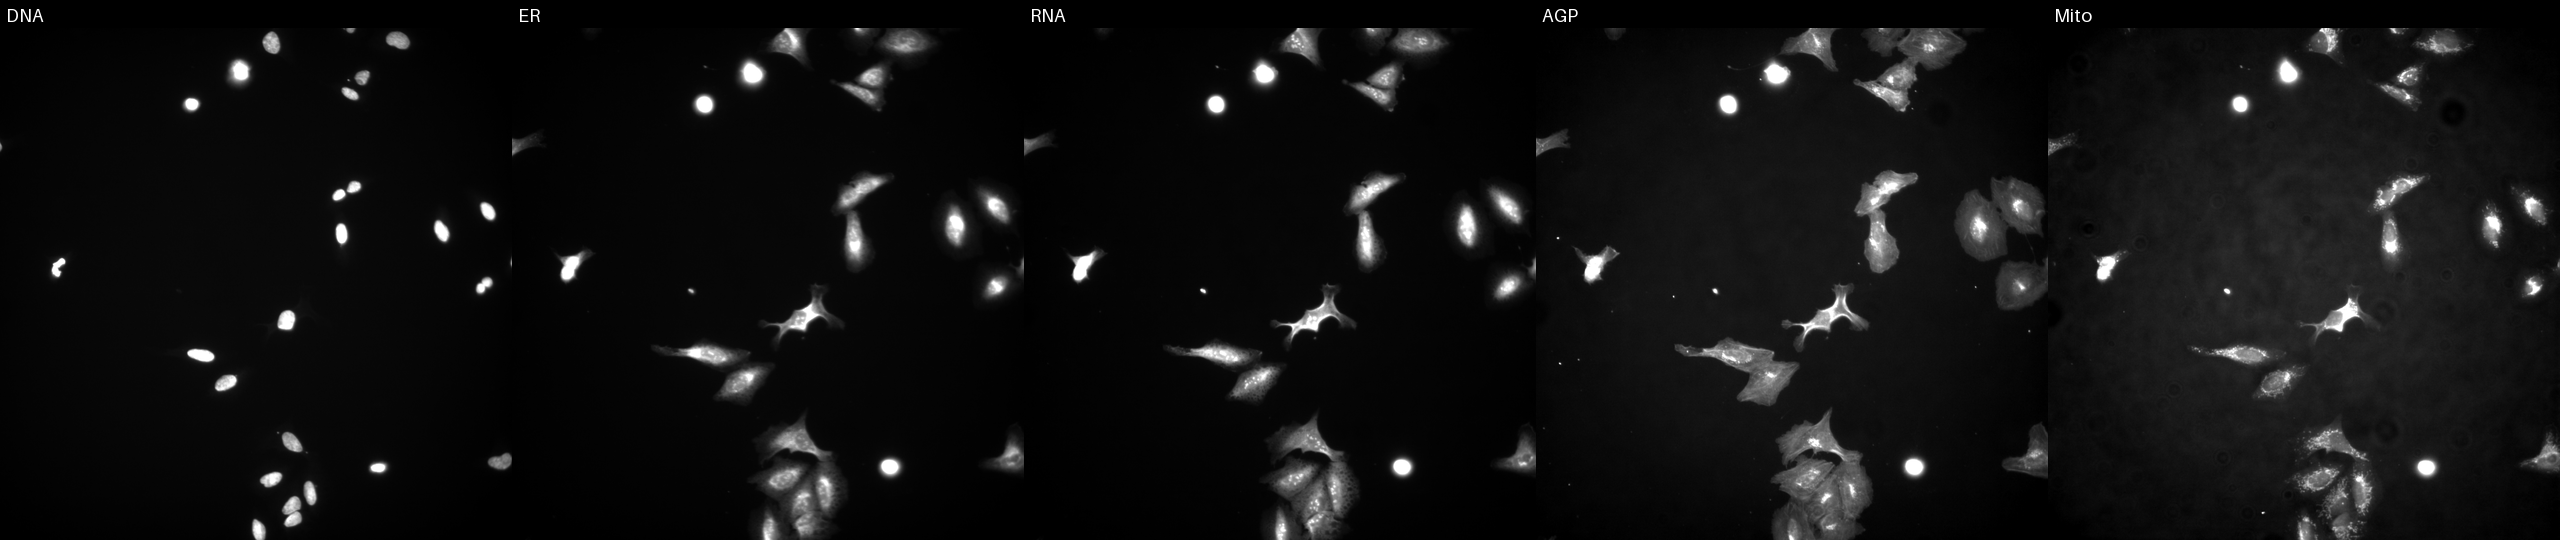
JUMP Cell Painting — ORF plate. U2OS cells overexpressing PHLDB1 via ORF transduction (JUMP id JCP2022_910898). Channels (left→right): Hoechst 33342, concanavalin A, SYTO 14, phalloidin and WGA, MitoTracker.